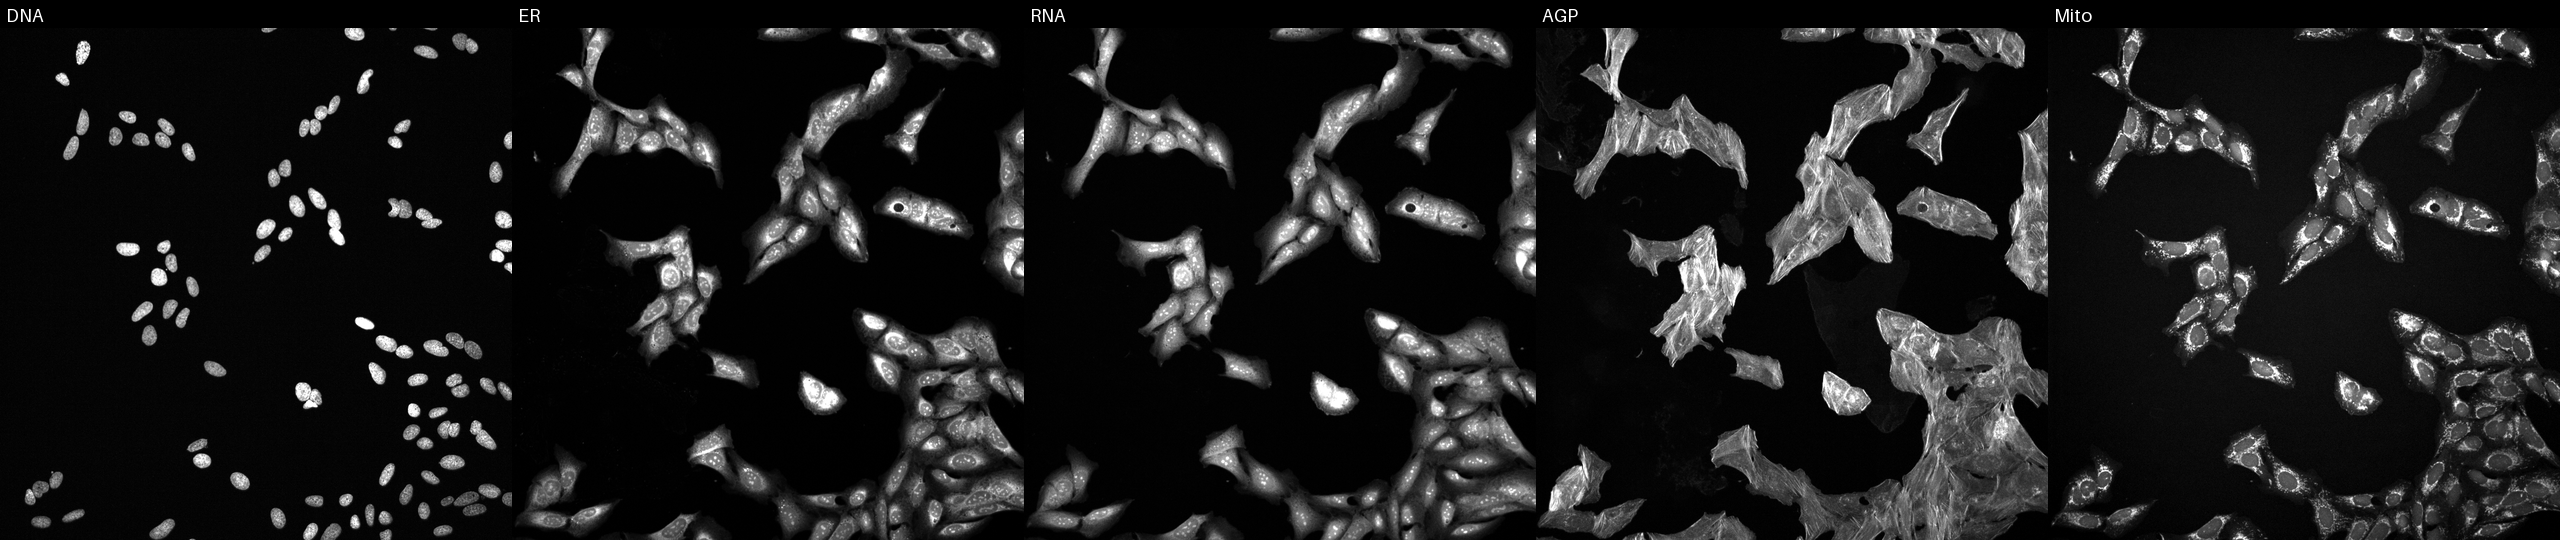
Panels show, left to right, DNA (nuclei); ER (endoplasmic reticulum); RNA (nucleoli and cytoplasmic RNA); AGP (actin cytoskeleton, Golgi, and plasma membrane); Mito (mitochondria). U2OS osteosarcoma cells perturbed with a small-molecule compound (InChIKey WYWHKKSPHMUBEB-UHFFFAOYSA-N). Cell Painting assay, JUMP-CP dataset. Source 6, plate 110000293093, well H15.